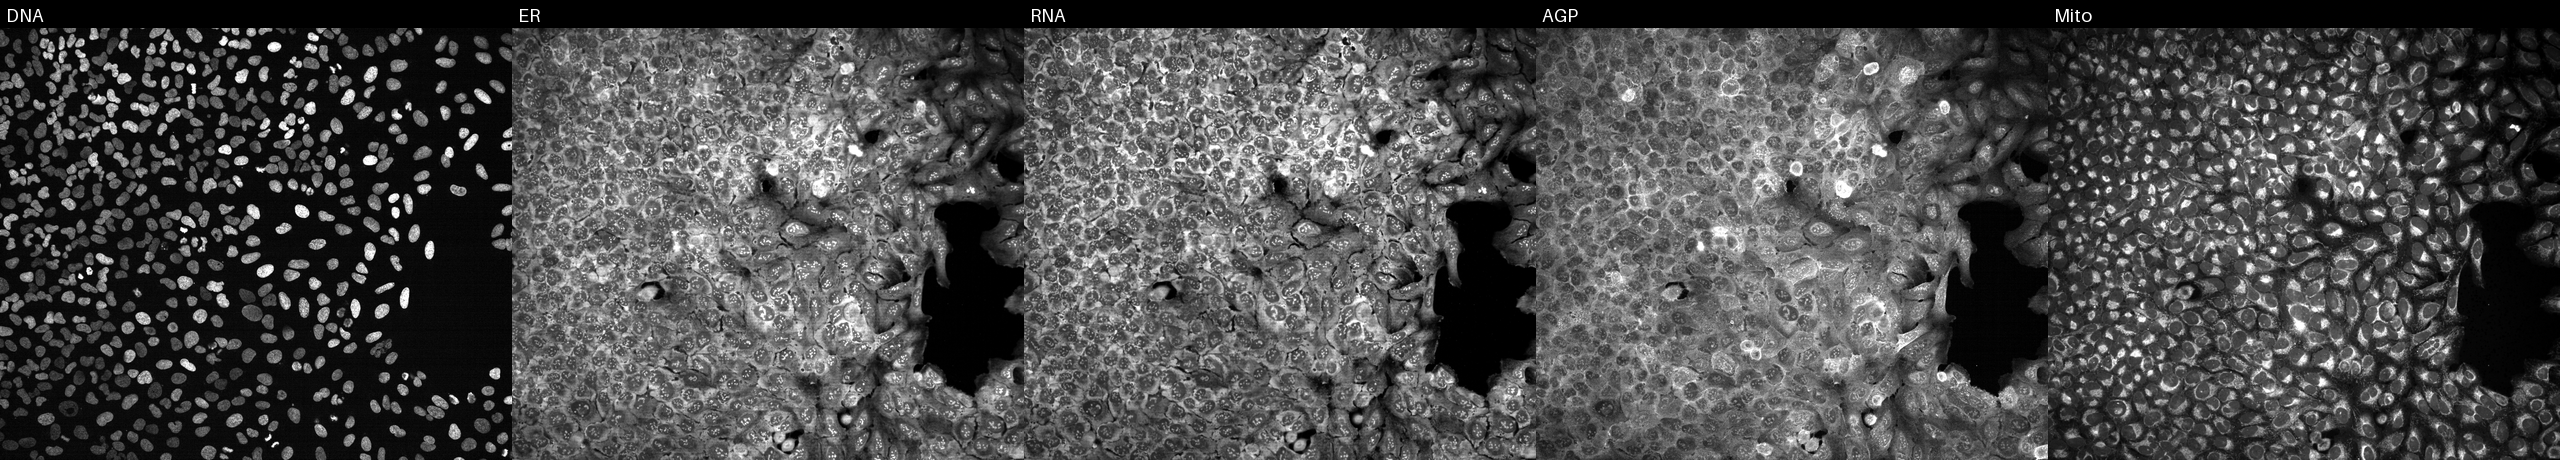
U2OS cells, Cell Painting assay, CRISPR-edited to disrupt VAT1L. Panels show, left to right, DNA, ER, RNA, AGP, and Mito. Each panel is percentile-stretched 16-bit fluorescence.